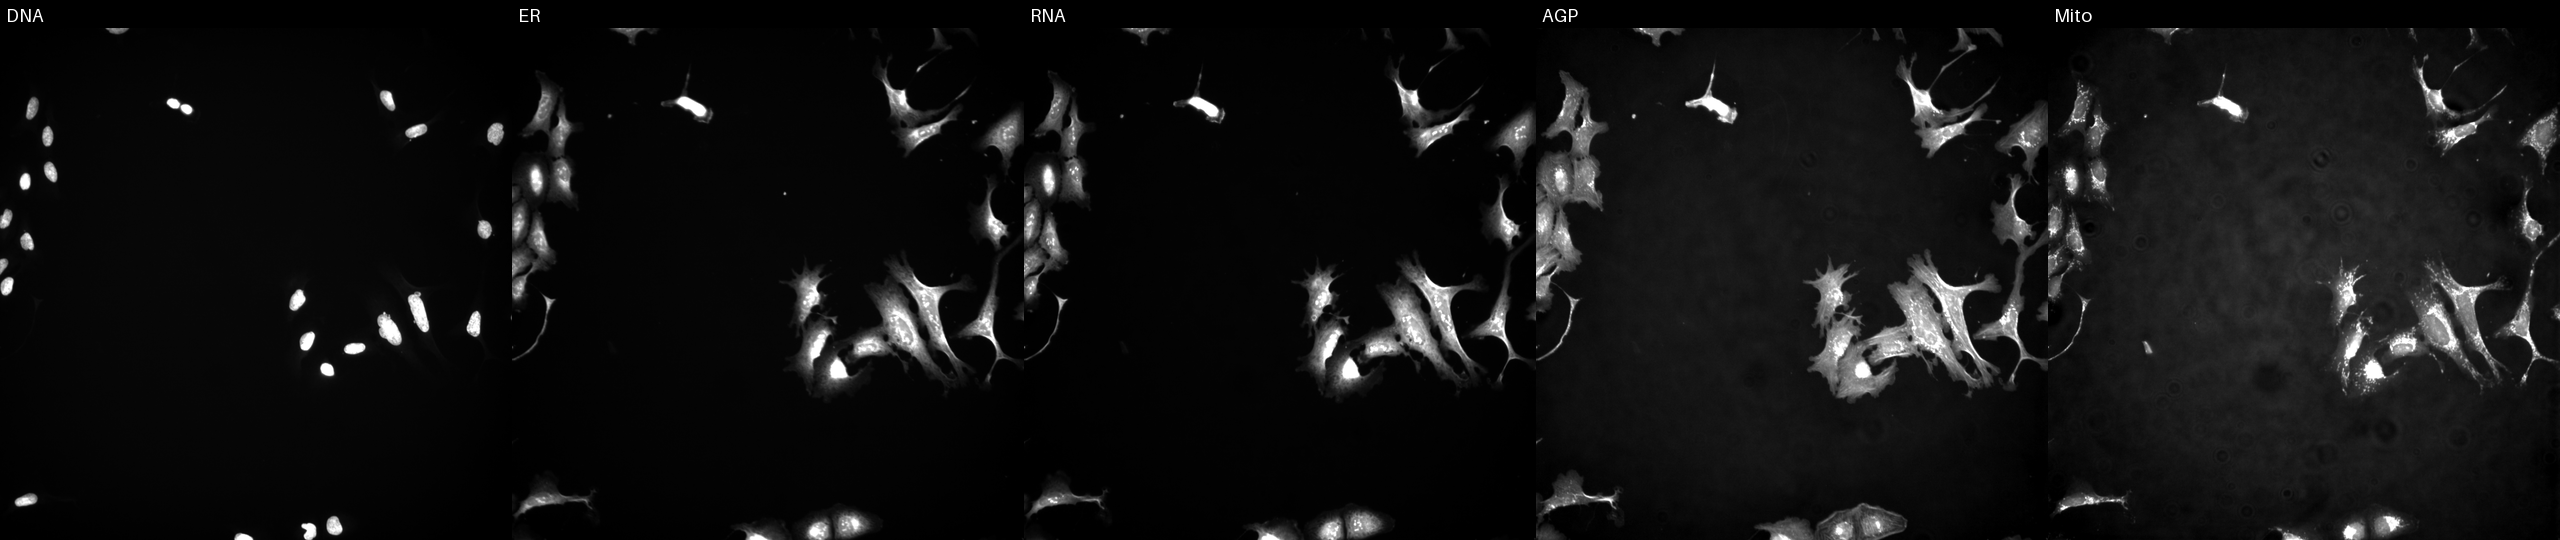
JUMP Cell Painting — ORF plate. U2OS cells transduced with an ORF construct for CLK4 (JUMP id JCP2022_911512). Panels show, left to right, DNA, ER, RNA, AGP, and Mito.